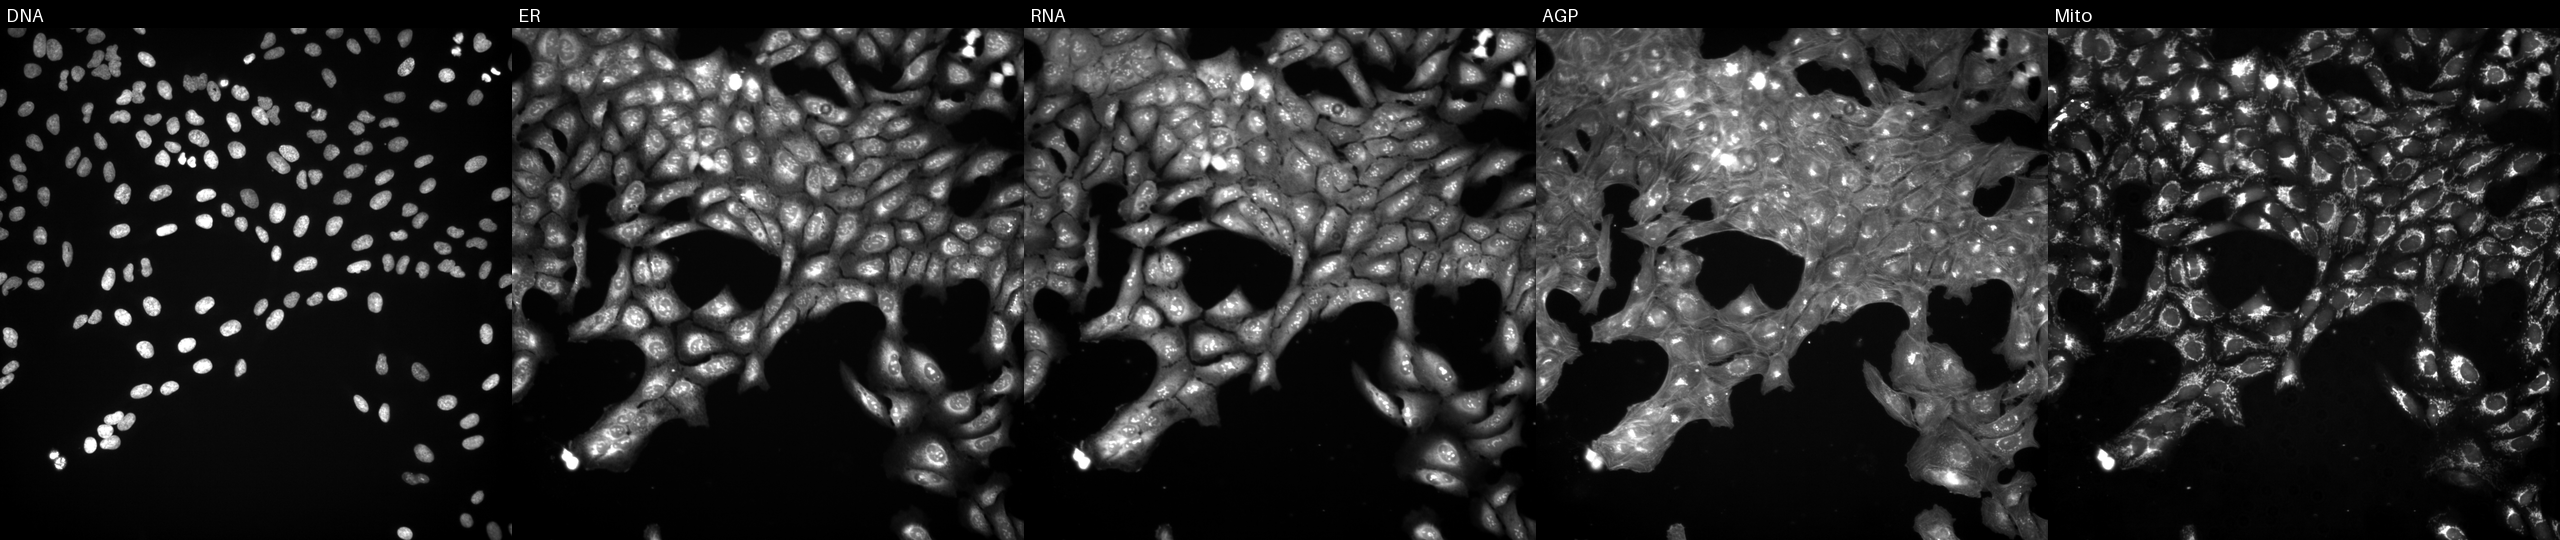
Five-channel Cell Painting image of U2OS cells treated with a small-molecule compound. Channels (left→right): DNA, ER, RNA, AGP, and Mito. Source 3, plate BR5867a3, well B09.